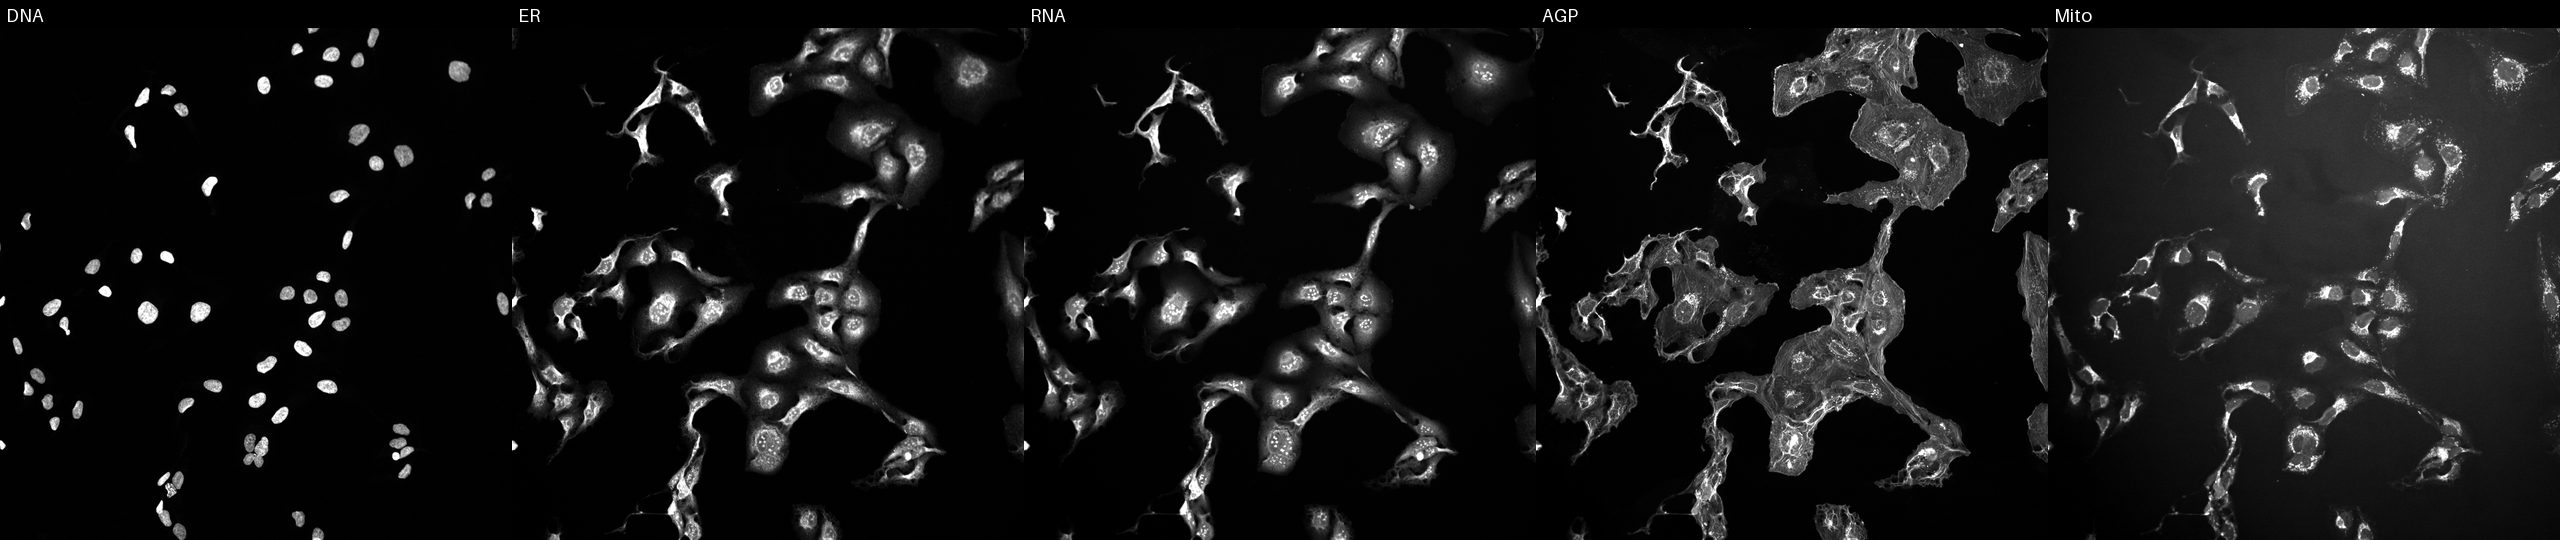
Five-channel Cell Painting image of U2OS cells exposed to a small-molecule compound (InChIKey GDVRVPIXWXOKQO-UHFFFAOYSA-N). Panels show, left to right, DNA (nuclei); ER (endoplasmic reticulum); RNA (nucleoli and cytoplasmic RNA); AGP (actin cytoskeleton, Golgi, and plasma membrane); Mito (mitochondria). Source 10, plate Dest210726-160150, well E19.